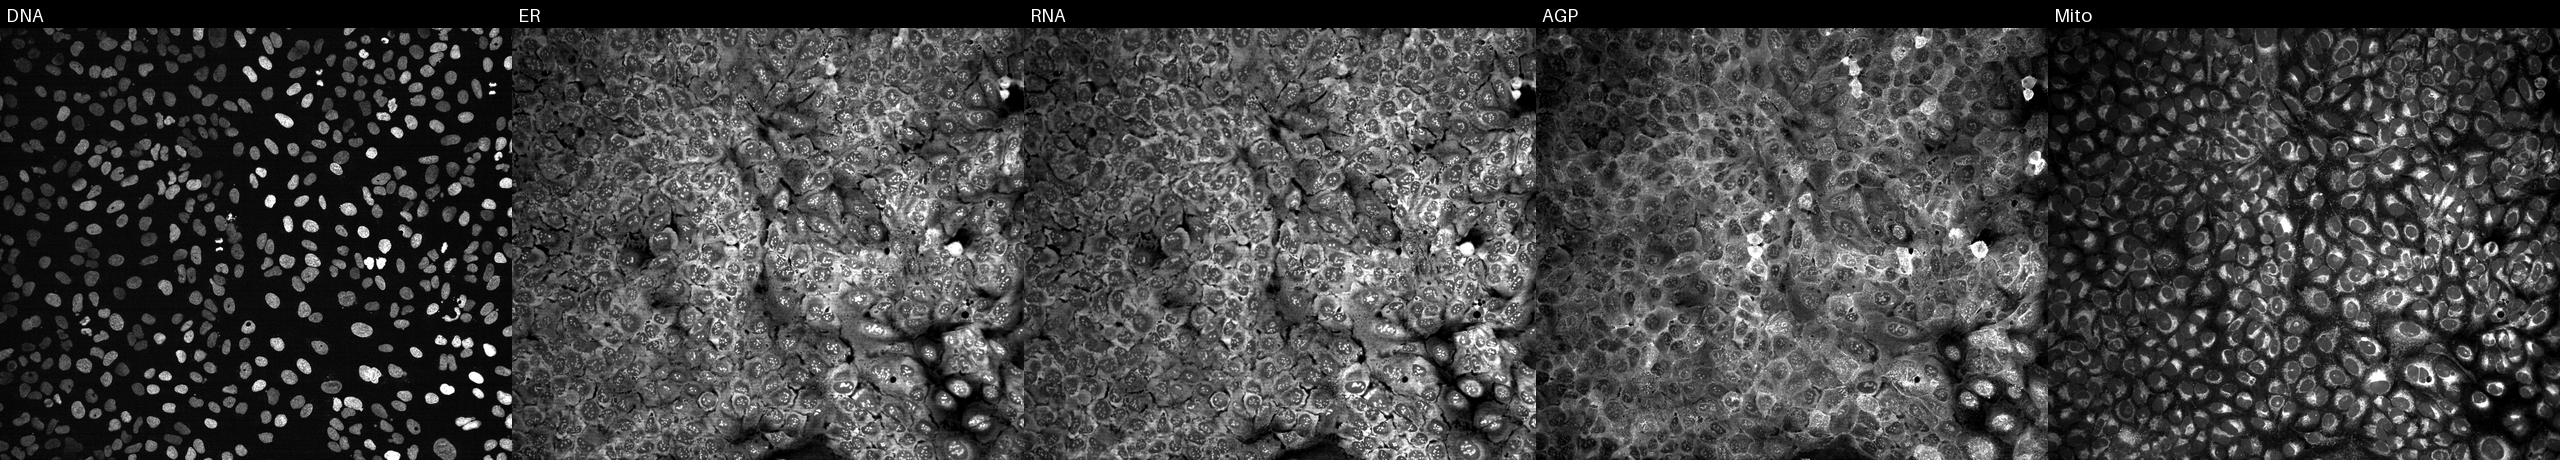
Five-channel Cell Painting image of U2OS cells CRISPR-edited to disrupt BLVRA (JUMP id JCP2022_800889). The five panels, left to right, show Hoechst 33342, concanavalin A, SYTO 14, phalloidin and WGA, MitoTracker. Source 13, plate CP-CC9-R4-03, well D09.